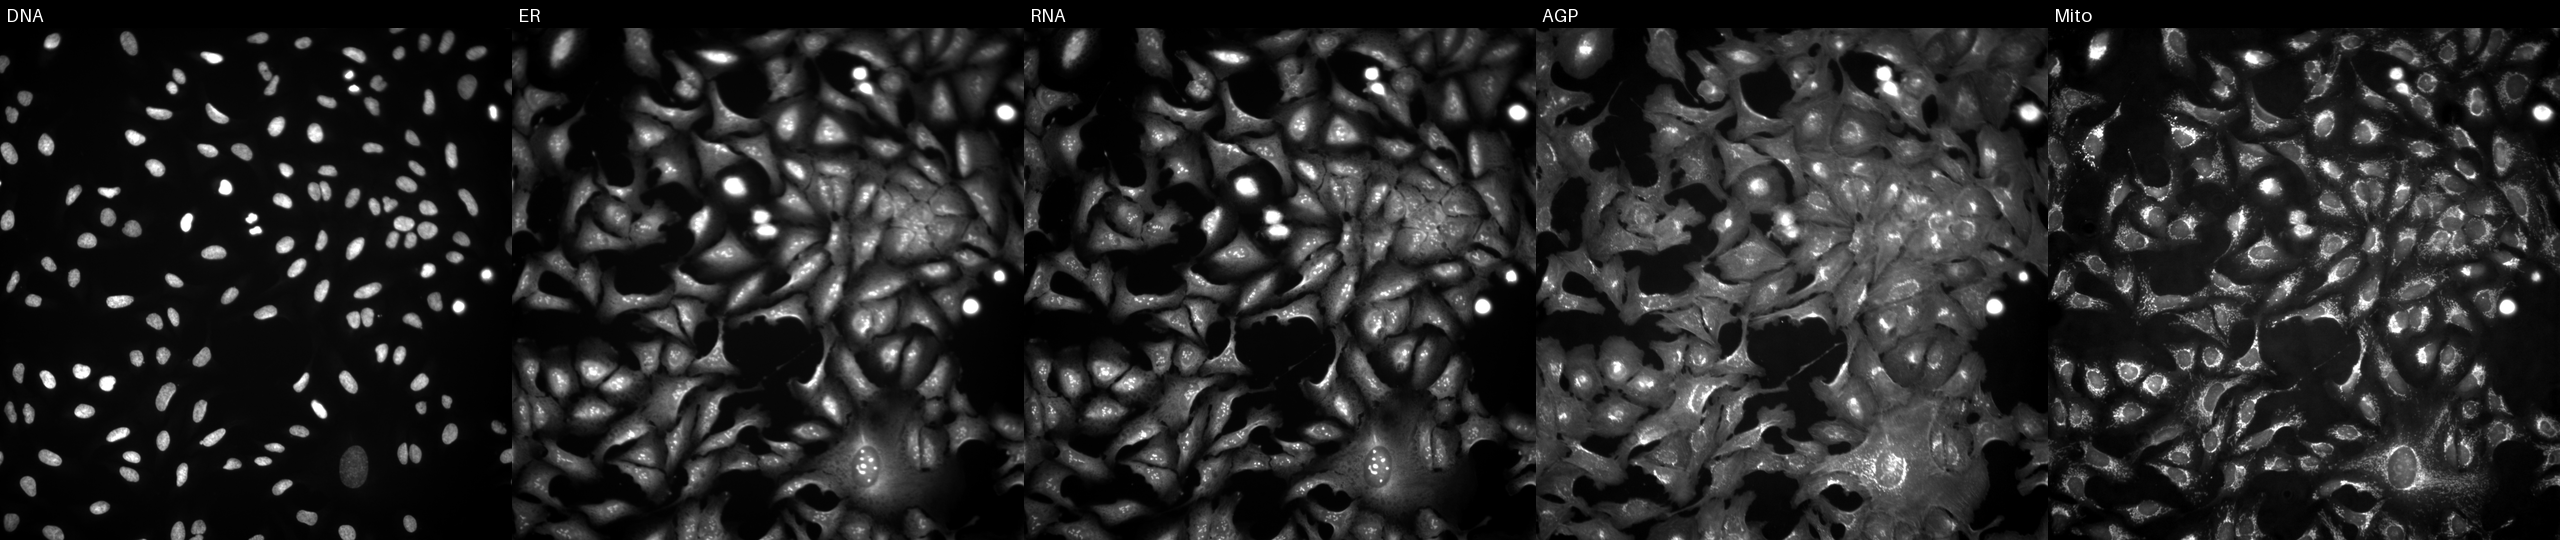
The five panels, left to right, show DNA (nuclei); ER (endoplasmic reticulum); RNA (nucleoli and cytoplasmic RNA); AGP (actin cytoskeleton, Golgi, and plasma membrane); Mito (mitochondria). U2OS osteosarcoma cells overexpressing PVRIG via ORF transduction. Cell Painting assay, JUMP-CP dataset.